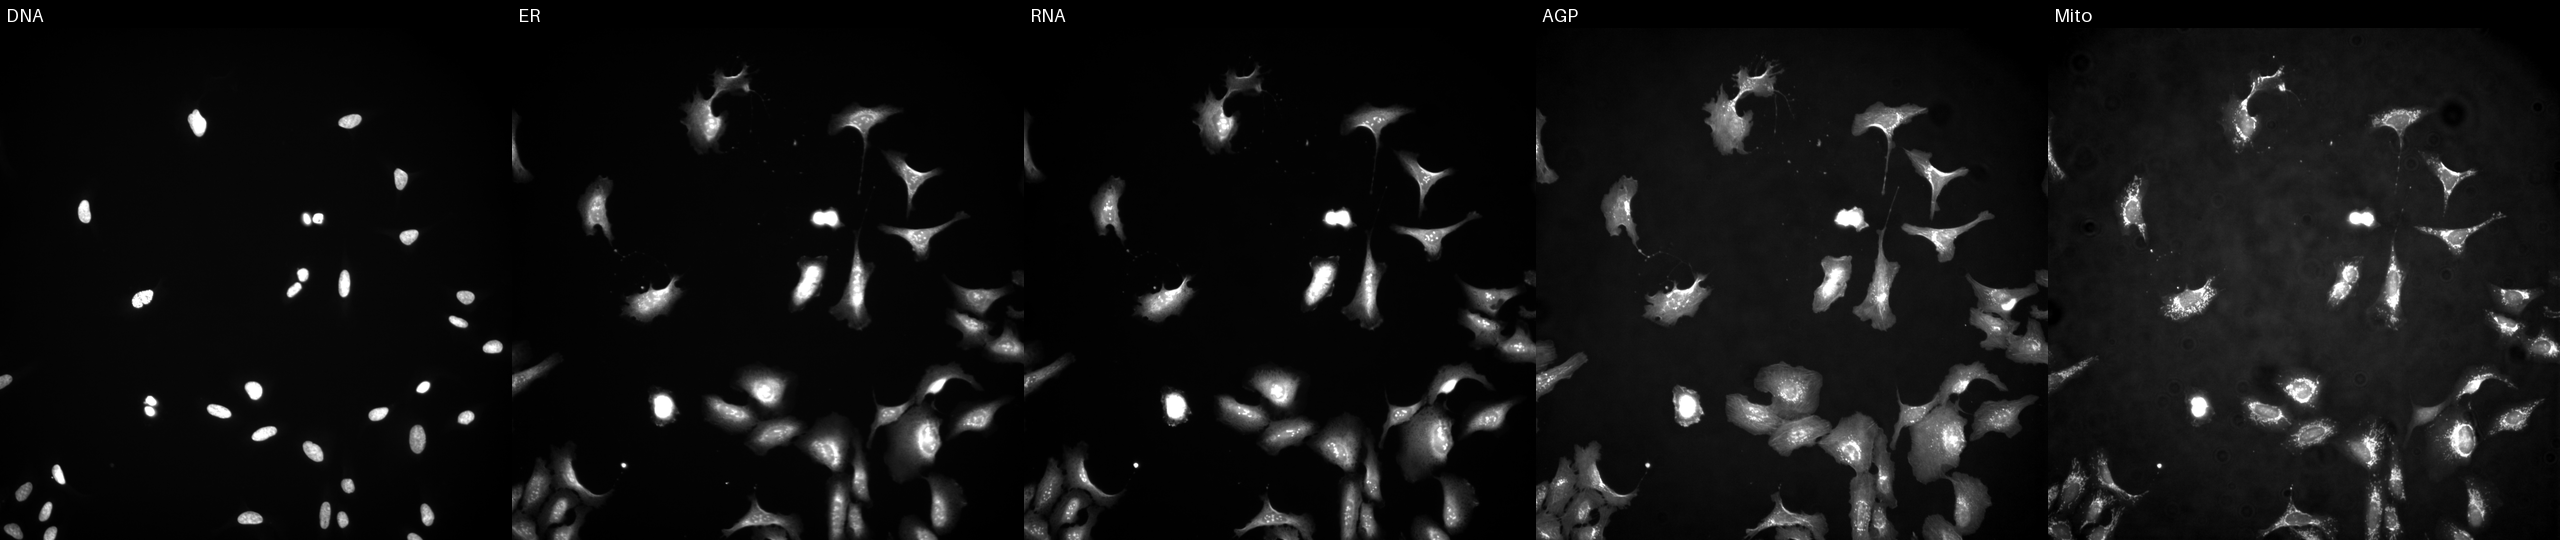
JUMP Cell Painting — ORF plate. U2OS cells with MYCBP overexpressed (ORF). Channels (left→right): DNA (nuclei); ER (endoplasmic reticulum); RNA (nucleoli and cytoplasmic RNA); AGP (actin cytoskeleton, Golgi, and plasma membrane); Mito (mitochondria). Source 4, plate BR00124787, well M09.